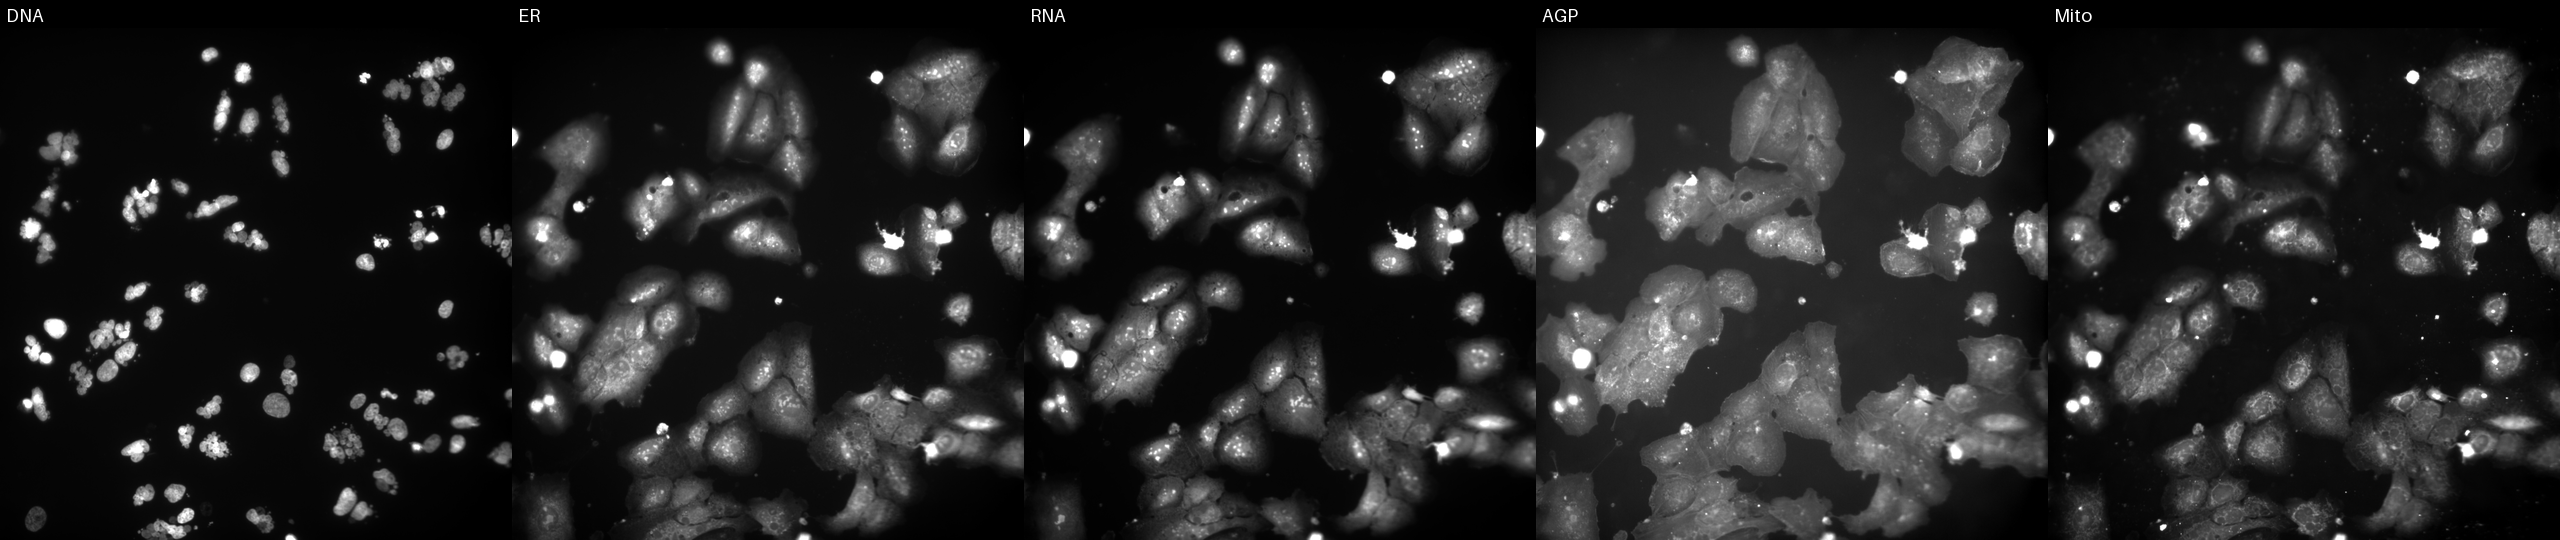
U2OS cells, Cell Painting assay, exposed to a small-molecule compound (JUMP id JCP2022_107523). From left to right: DNA, ER, RNA, AGP, and Mito. Each panel is percentile-stretched 16-bit fluorescence.